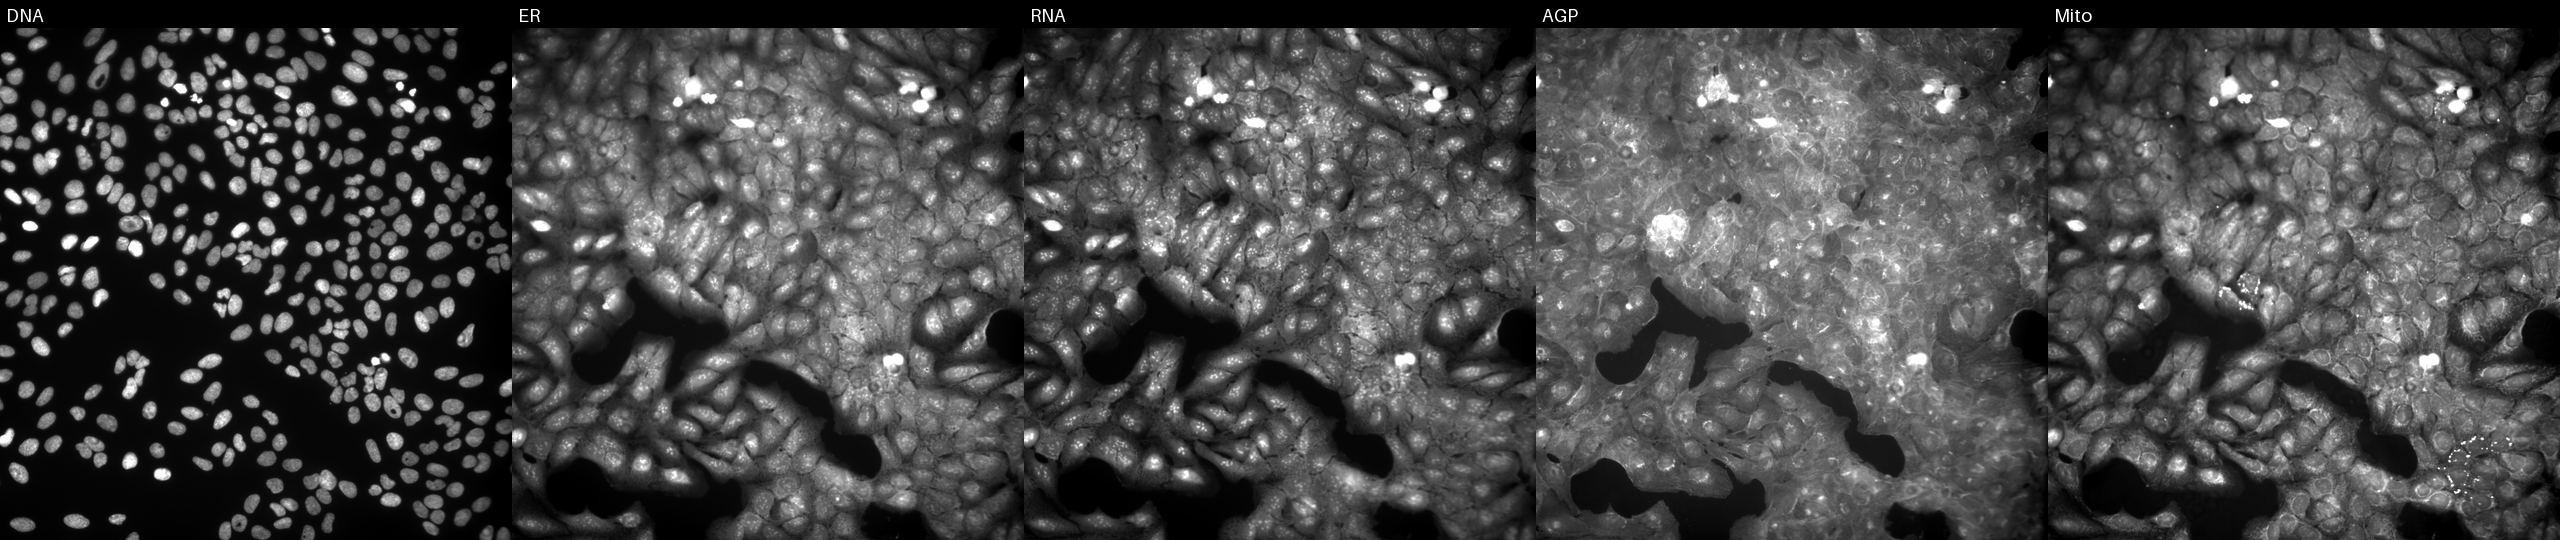
High-content fluorescence microscopy (Cell Painting). Cell line: U2OS. Perturbation: treated with a small-molecule compound (InChIKey HLMJJBGQNRQJLY-UHFFFAOYSA-N) (JUMP id JCP2022_030985). Channels (left→right): DNA (nuclei); ER (endoplasmic reticulum); RNA (nucleoli and cytoplasmic RNA); AGP (actin cytoskeleton, Golgi, and plasma membrane); Mito (mitochondria).